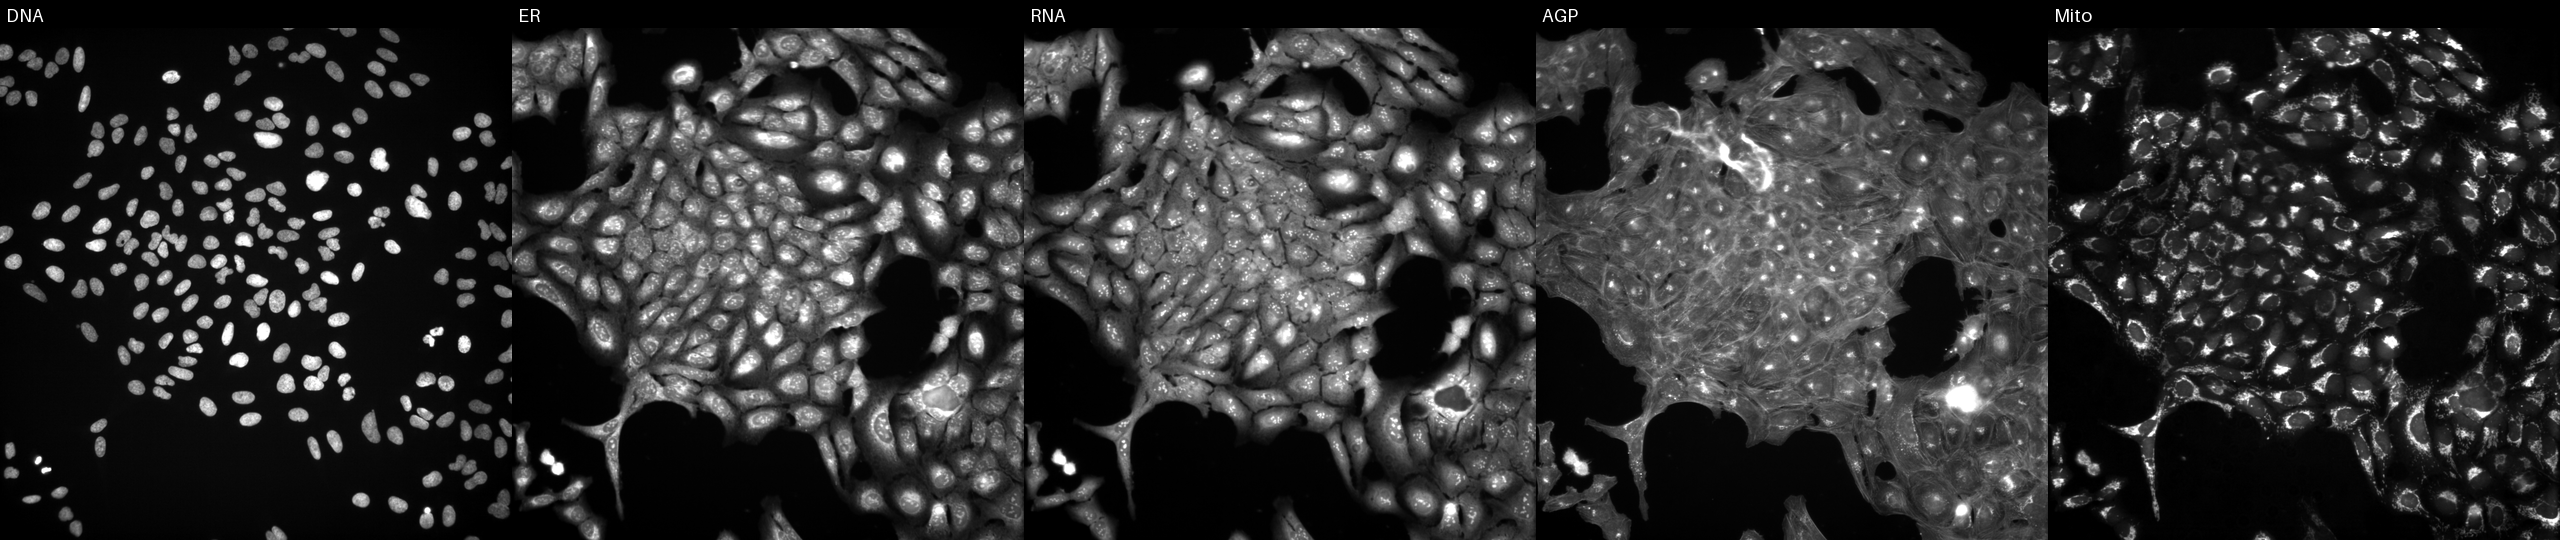
JUMP Cell Painting — TARGET2 plate. U2OS cells exposed to DMSO alone as a negative control. The five panels, left to right, show DNA (nuclei); ER (endoplasmic reticulum); RNA (nucleoli and cytoplasmic RNA); AGP (actin cytoskeleton, Golgi, and plasma membrane); Mito (mitochondria). Source 3, plate JCPQC051, well G16.